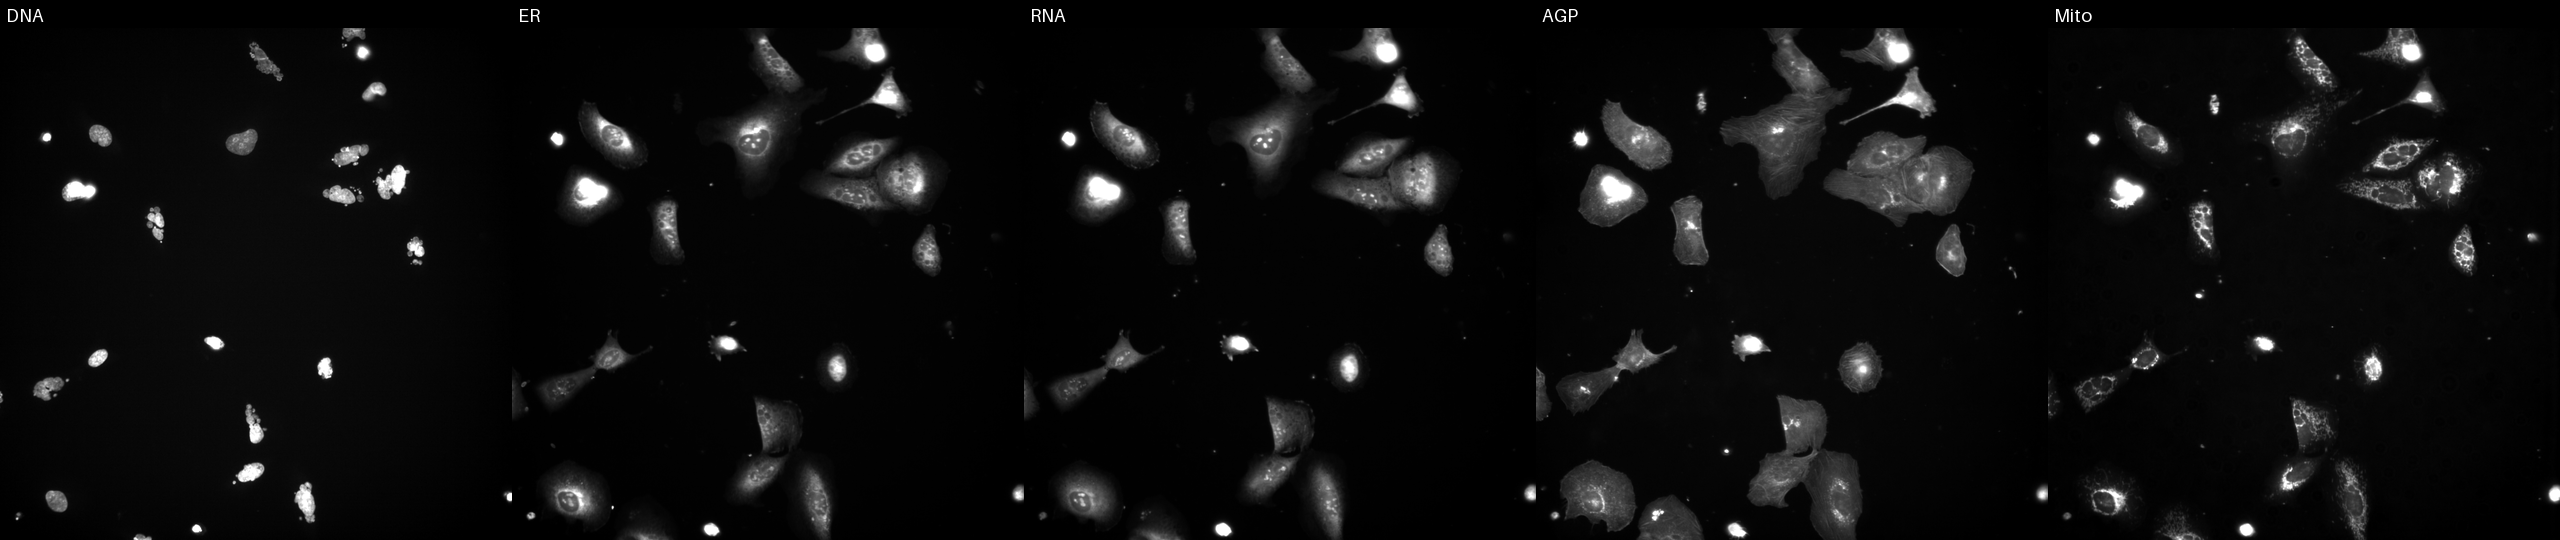
JUMP Cell Painting — TARGET2 plate. U2OS cells treated with a small-molecule compound (InChIKey XQVVPGYIWAGRNI-UHFFFAOYSA-N). From left to right: DNA (nuclei); ER (endoplasmic reticulum); RNA (nucleoli and cytoplasmic RNA); AGP (actin cytoskeleton, Golgi, and plasma membrane); Mito (mitochondria).